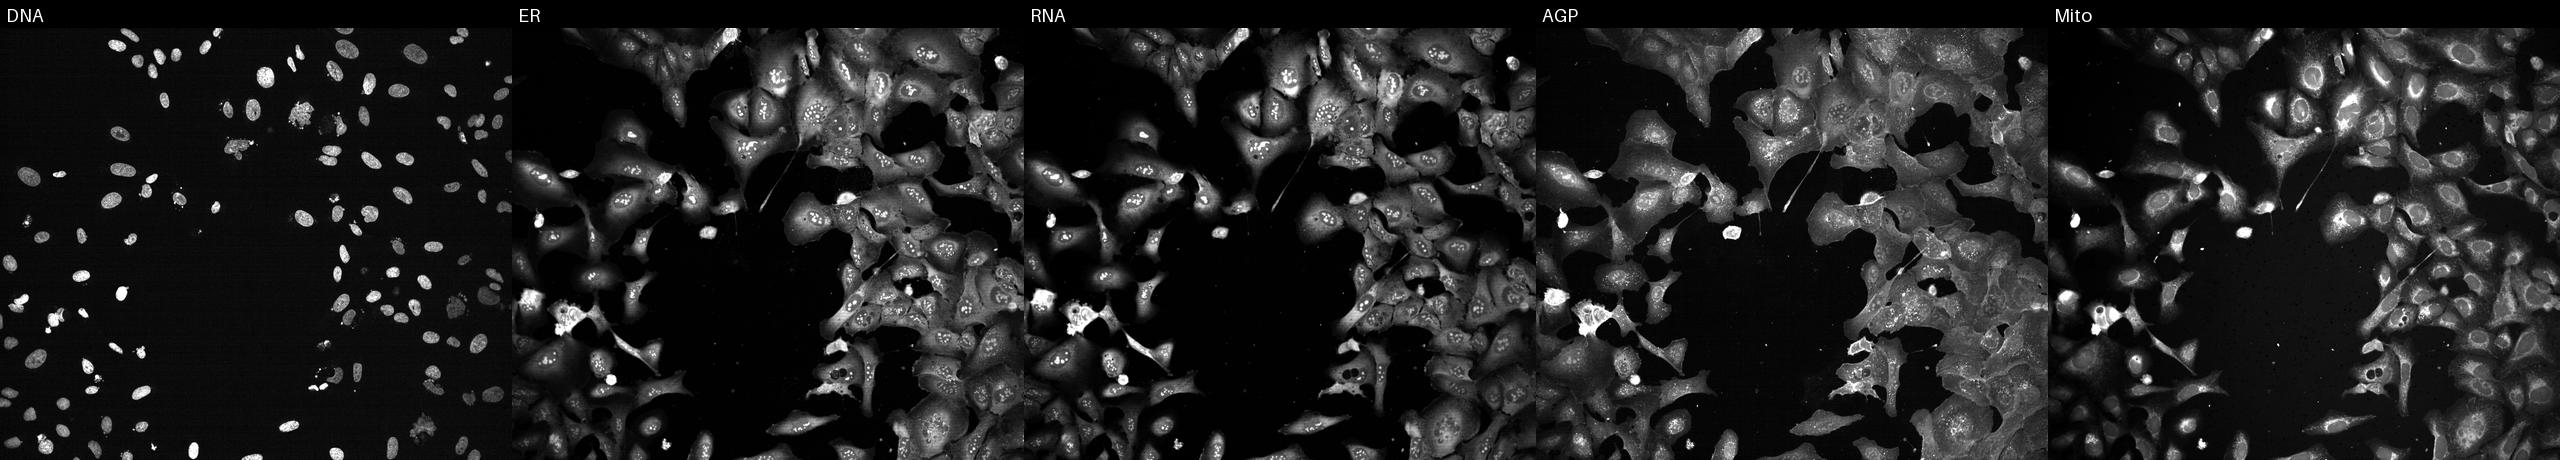
This image strip shows the five Cell Painting channels for a single field of U2OS cells CRISPR-edited to disrupt UGT3A1 (JUMP id JCP2022_807533). Channels (left→right): DNA (nuclei); ER (endoplasmic reticulum); RNA (nucleoli and cytoplasmic RNA); AGP (actin cytoskeleton, Golgi, and plasma membrane); Mito (mitochondria).